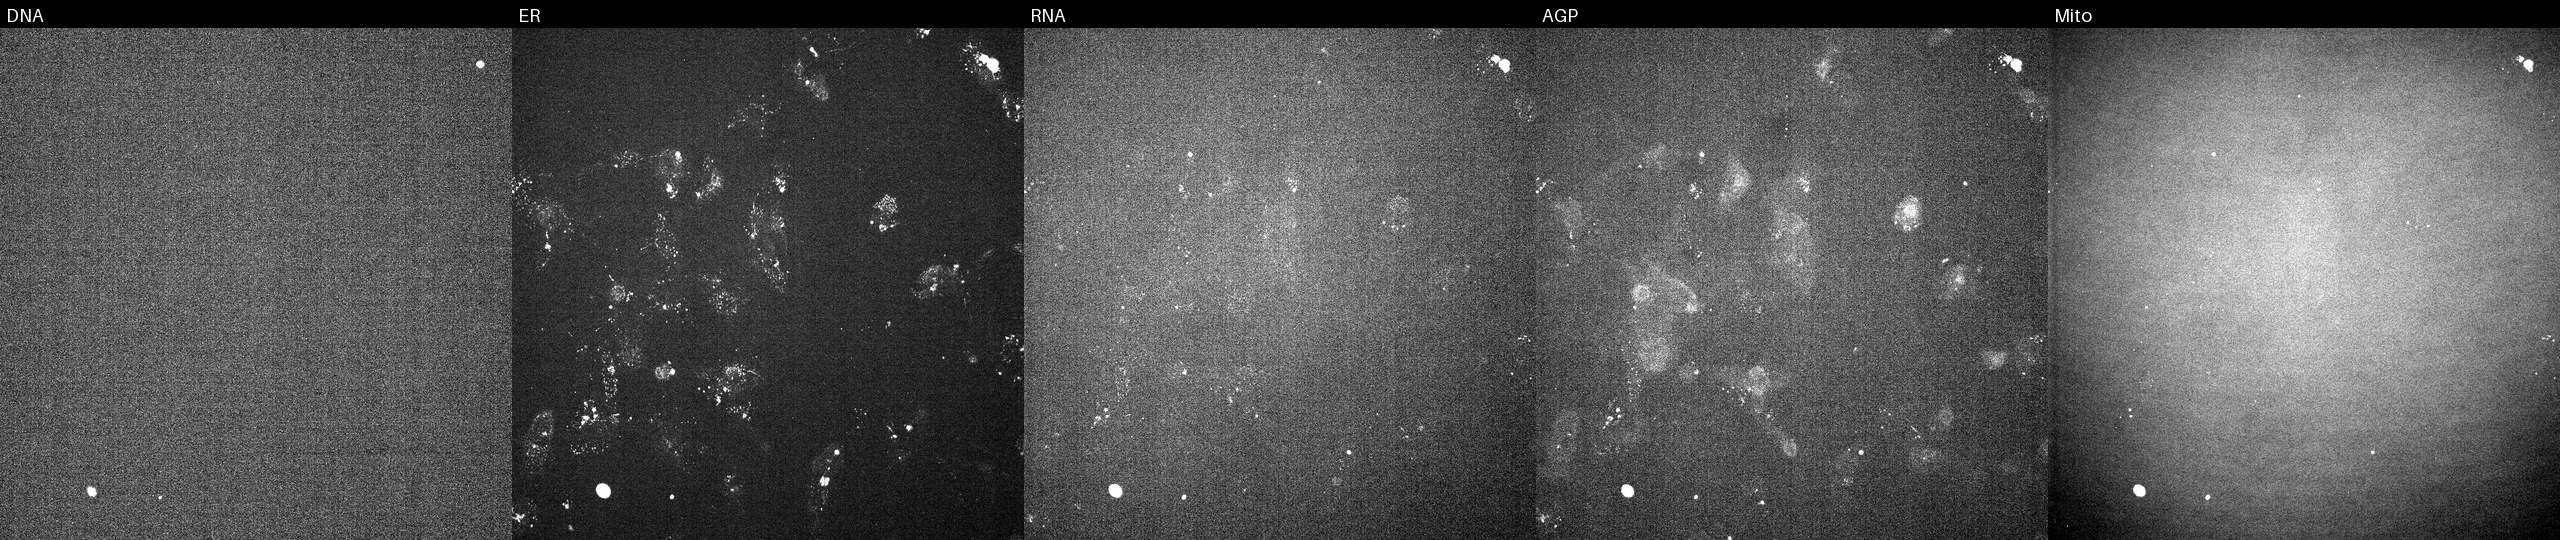
High-content fluorescence microscopy (Cell Painting). Cell line: U2OS. Perturbation: treated with a small-molecule compound (InChIKey LSFLAQVDISHMNB-UHFFFAOYSA-N) (JUMP id JCP2022_051415). Channels (left→right): DNA (nuclei); ER (endoplasmic reticulum); RNA (nucleoli and cytoplasmic RNA); AGP (actin cytoskeleton, Golgi, and plasma membrane); Mito (mitochondria). Source 6, plate 110000293081, well H14.